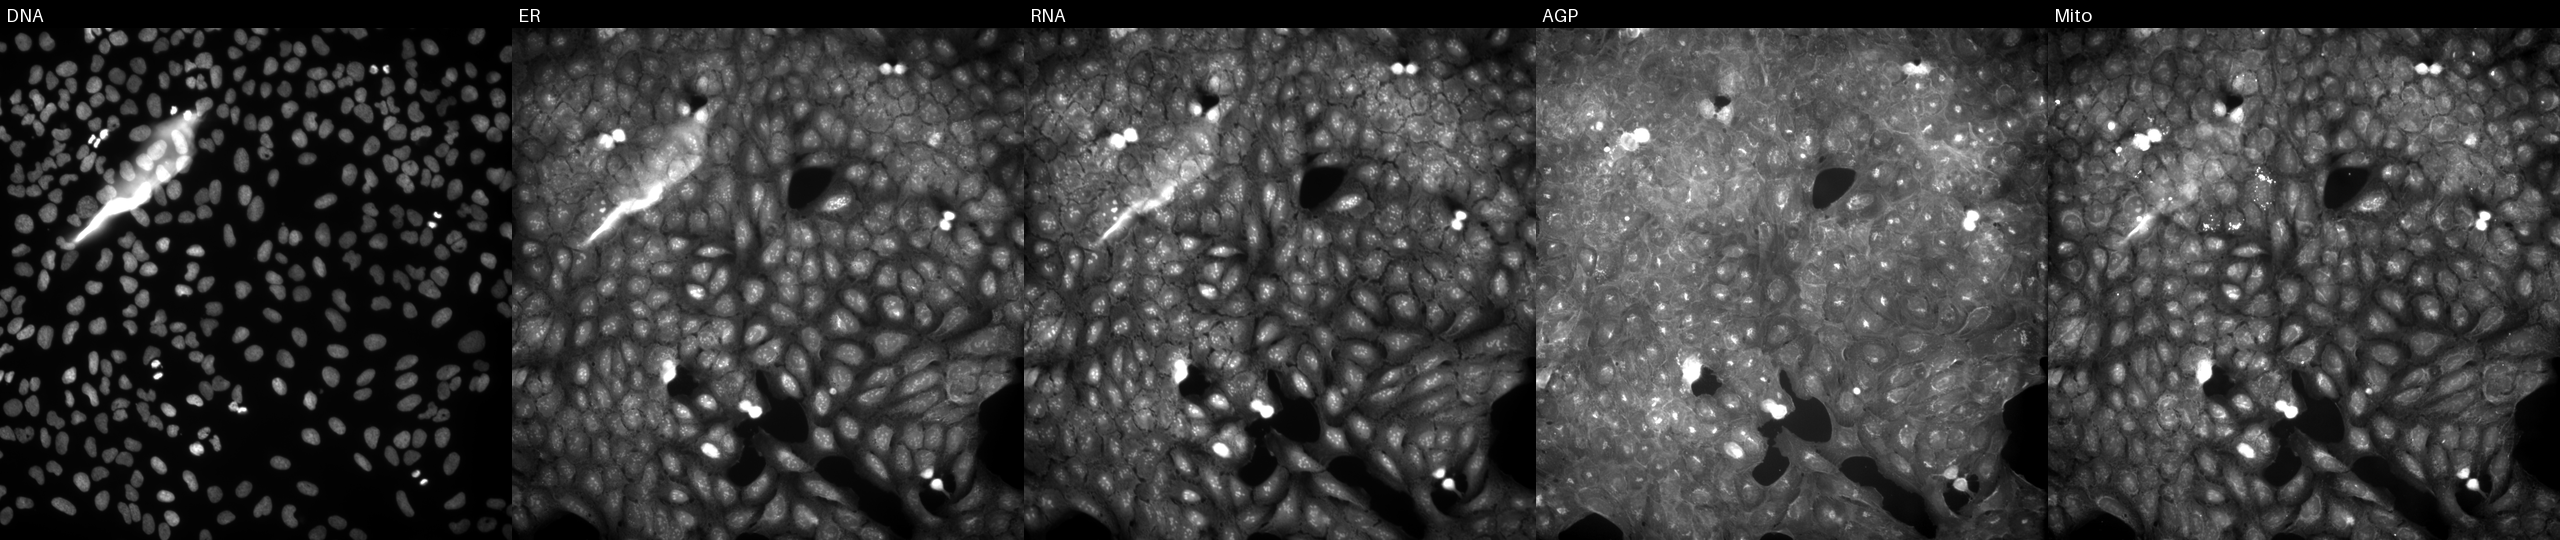
U2OS cells, Cell Painting assay, perturbed with a small-molecule compound (JUMP id JCP2022_116655). Channels (left→right): DNA (nuclei); ER (endoplasmic reticulum); RNA (nucleoli and cytoplasmic RNA); AGP (actin cytoskeleton, Golgi, and plasma membrane); Mito (mitochondria). Each panel is percentile-stretched 16-bit fluorescence. Source 9, plate GR00003381, well O30.